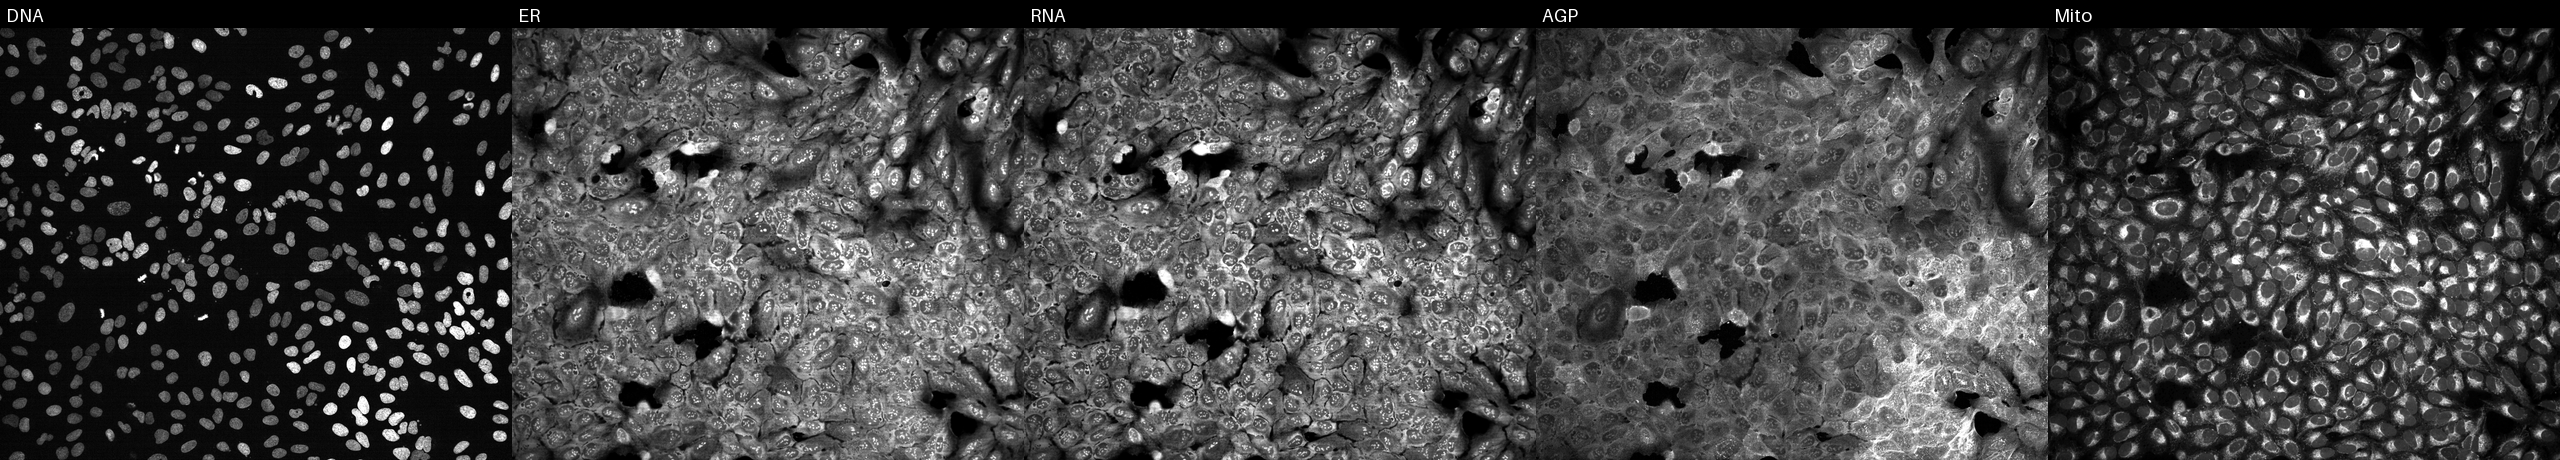
This image strip shows the five Cell Painting channels for a single field of U2OS cells with MYH4 knocked out by CRISPR. From left to right: Hoechst 33342, concanavalin A, SYTO 14, phalloidin and WGA, MitoTracker. Source 13, plate CP-CC9-R3-02, well D05.